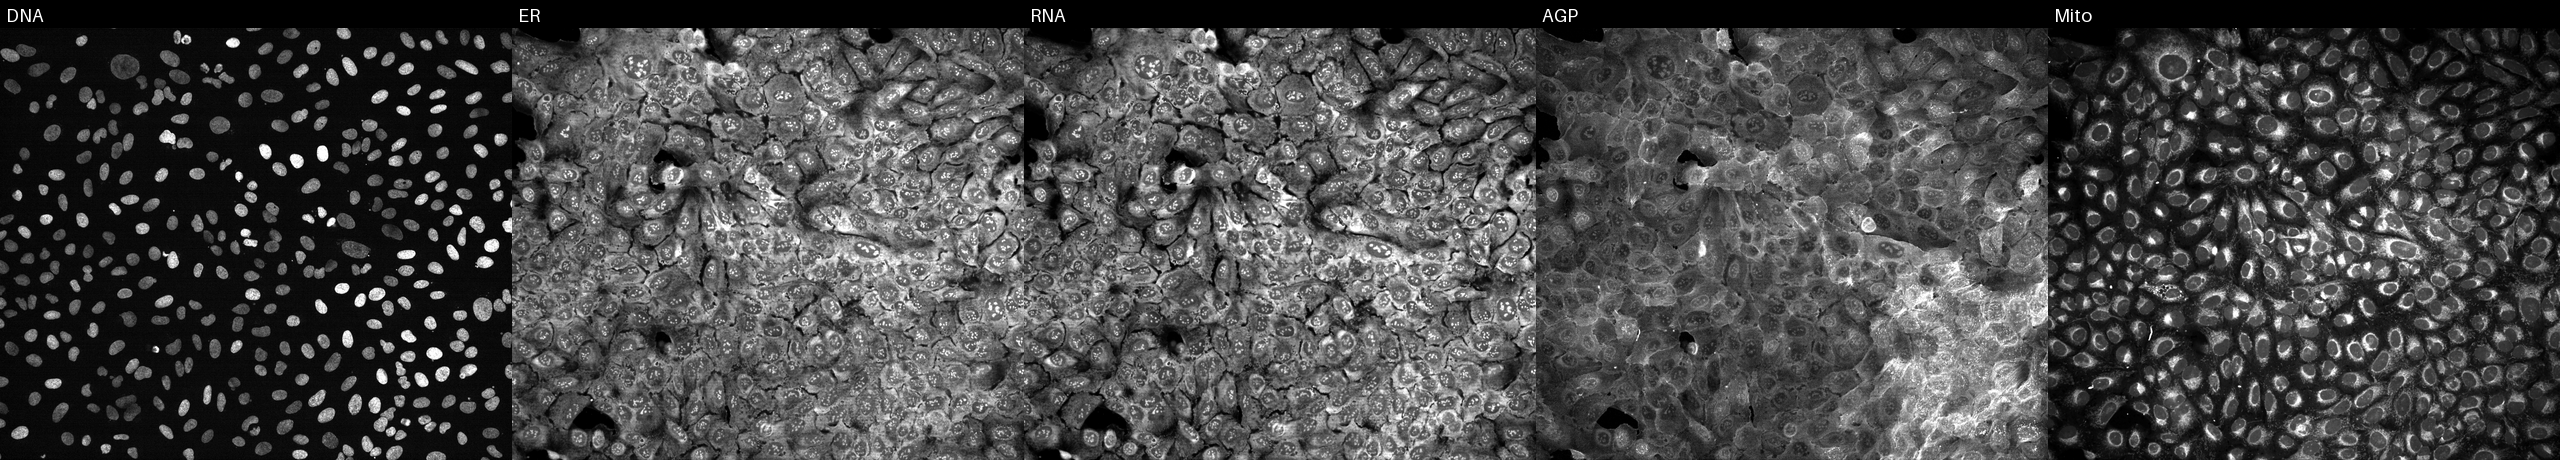
This image strip shows the five Cell Painting channels for a single field of U2OS cells with SGSH knocked out by CRISPR (JUMP id JCP2022_806314). Panels show, left to right, DNA (nuclei); ER (endoplasmic reticulum); RNA (nucleoli and cytoplasmic RNA); AGP (actin cytoskeleton, Golgi, and plasma membrane); Mito (mitochondria). Source 13, plate CP-CC9-R2-01, well A14.